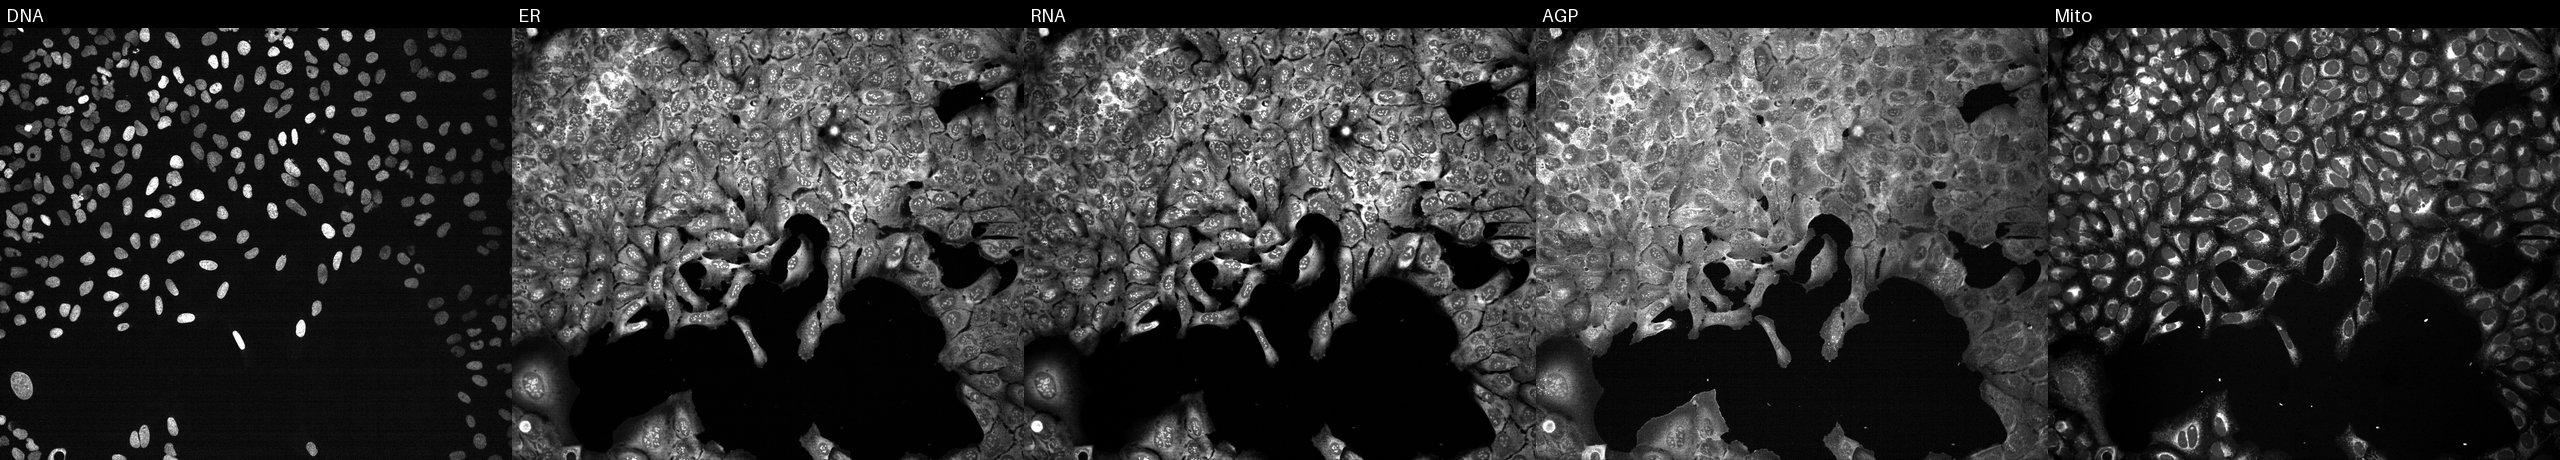
JUMP Cell Painting — CRISPR plate. U2OS cells following CRISPR knockout of PITPNM3. The five panels, left to right, show DNA (nuclei); ER (endoplasmic reticulum); RNA (nucleoli and cytoplasmic RNA); AGP (actin cytoskeleton, Golgi, and plasma membrane); Mito (mitochondria).